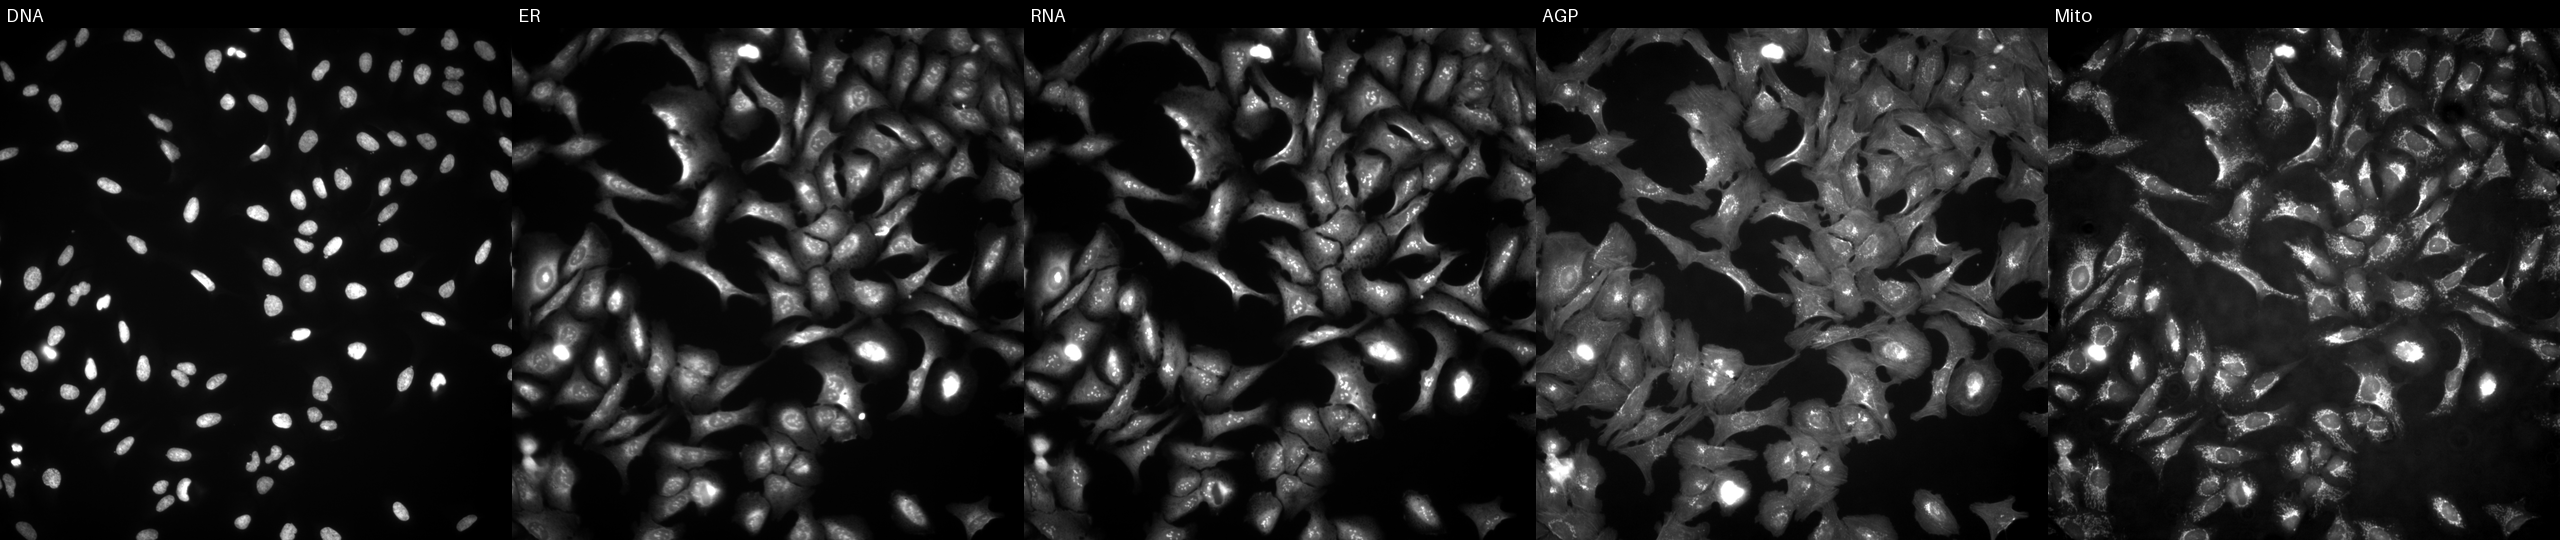
U2OS cells, Cell Painting assay, overexpressing UQCRQ via ORF transduction (JUMP id JCP2022_902808). Channels (left→right): Hoechst 33342, concanavalin A, SYTO 14, phalloidin and WGA, MitoTracker. Each panel is percentile-stretched 16-bit fluorescence.